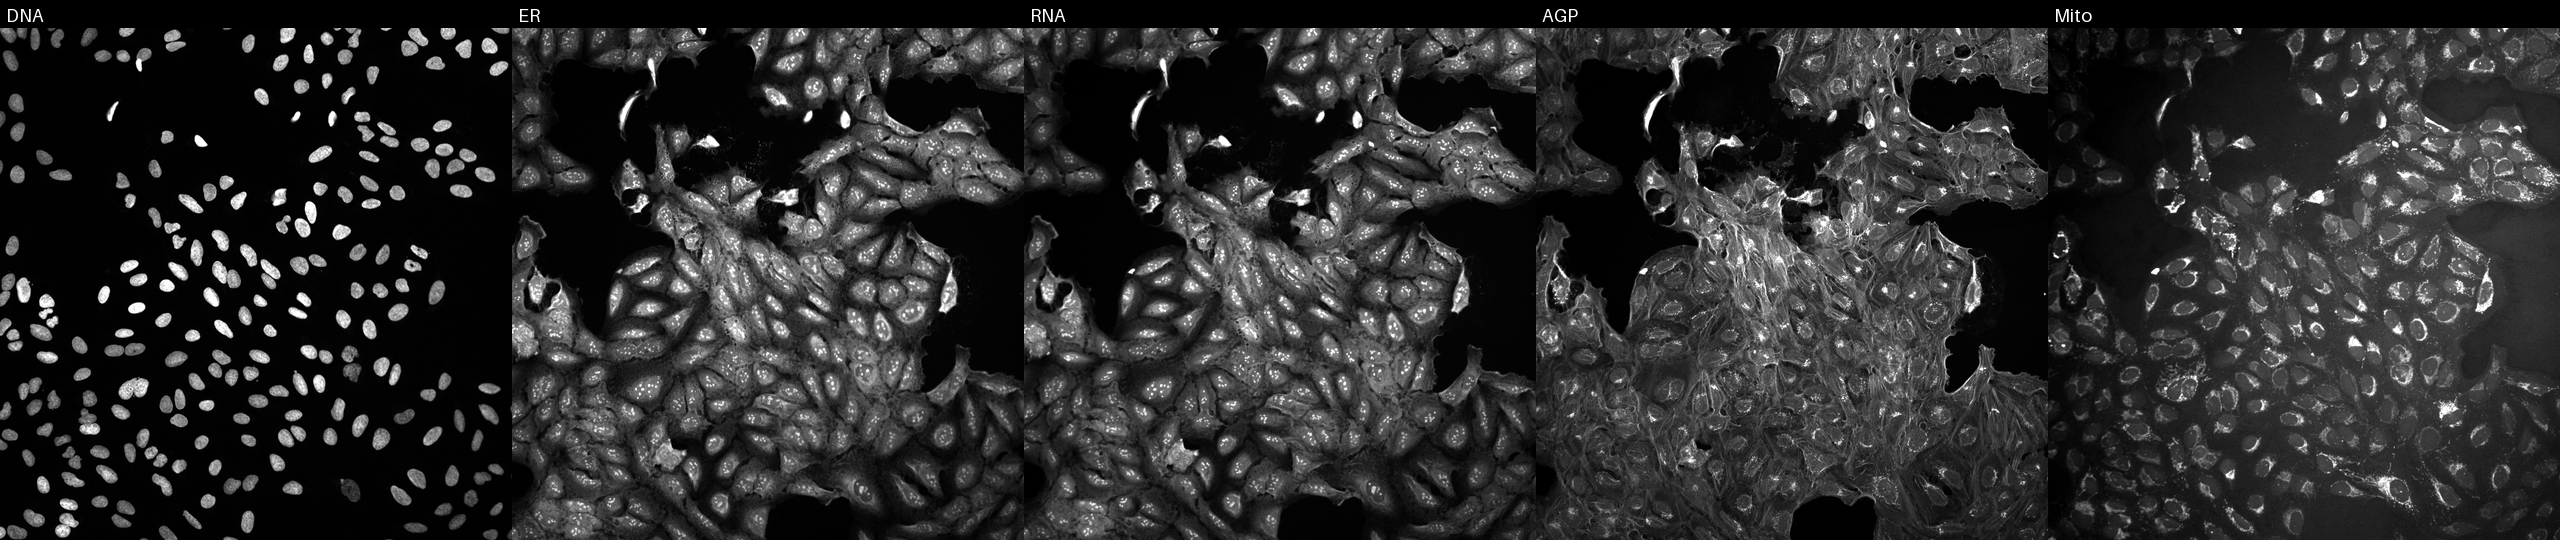
High-content fluorescence microscopy (Cell Painting). Cell line: U2OS. Perturbation: exposed to a small-molecule compound (InChIKey YMCGNUCQSDWEPB-UHFFFAOYSA-N). Channels (left→right): DNA (nuclei); ER (endoplasmic reticulum); RNA (nucleoli and cytoplasmic RNA); AGP (actin cytoskeleton, Golgi, and plasma membrane); Mito (mitochondria).